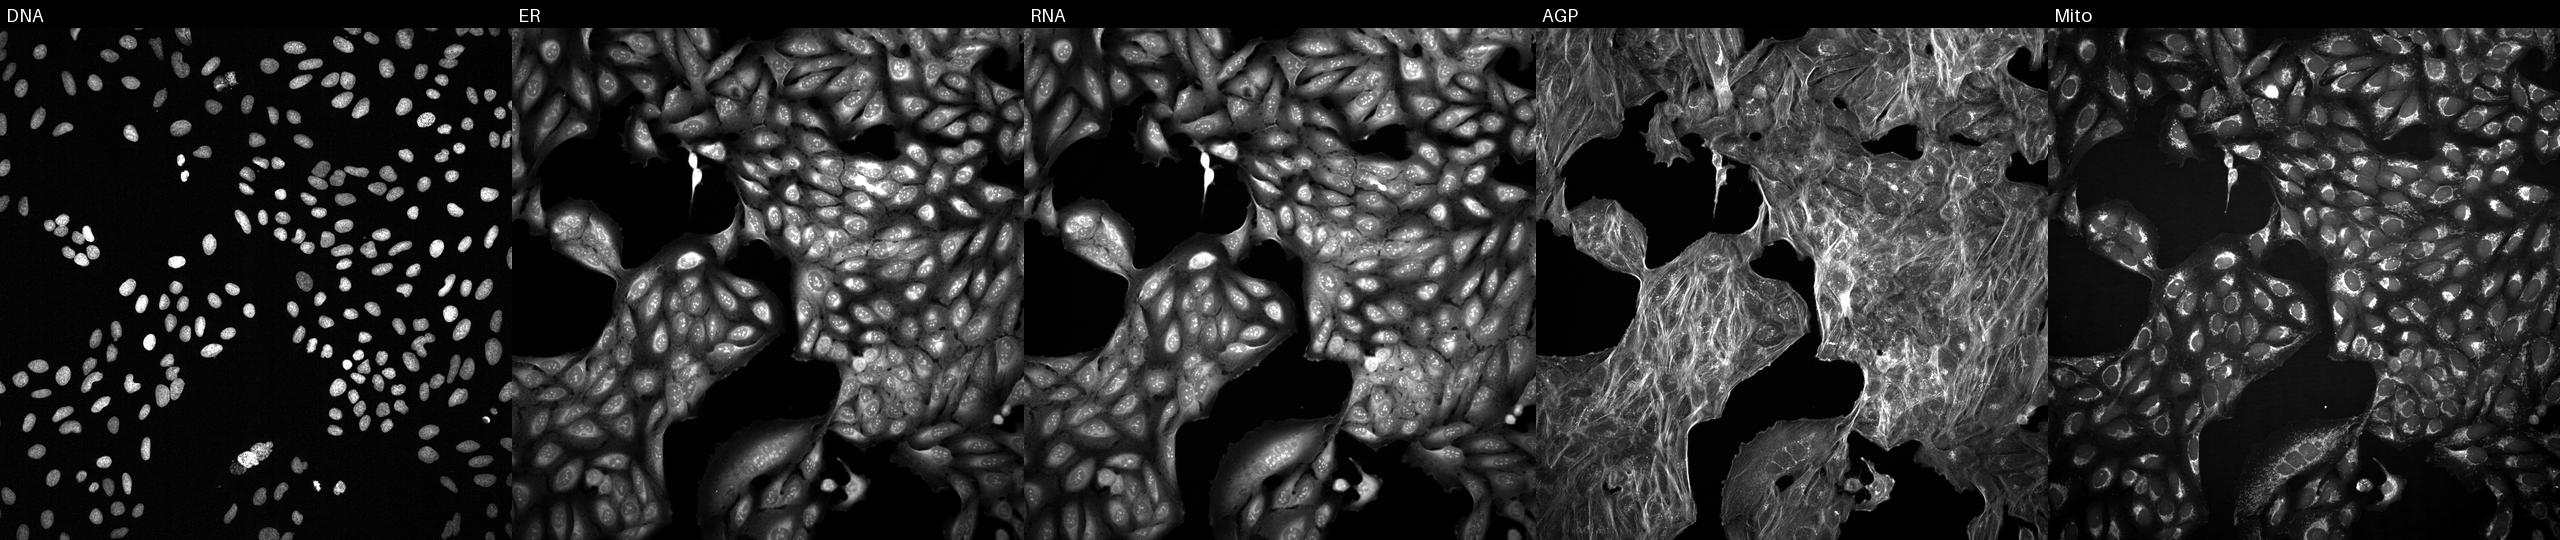
U2OS cells, Cell Painting assay, exposed to a small-molecule compound (InChIKey SROTWNSQRGPEOS-UHFFFAOYSA-N) (JUMP id JCP2022_085180). Panels show, left to right, DNA, ER, RNA, AGP, and Mito. Each panel is percentile-stretched 16-bit fluorescence.